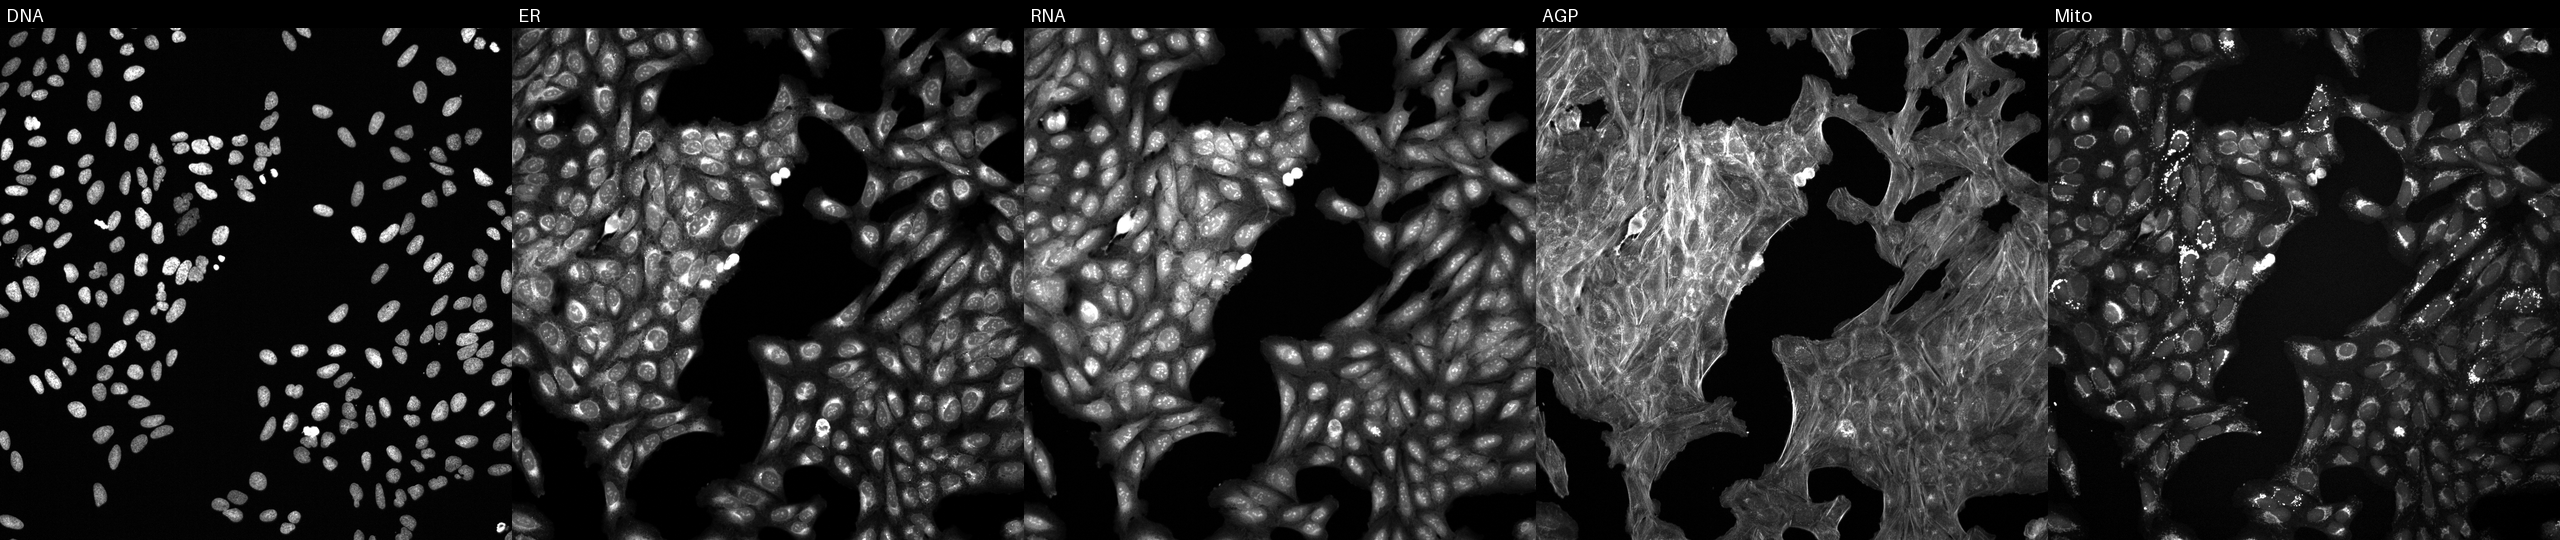
This image strip shows the five Cell Painting channels for a single field of U2OS cells treated with a small-molecule compound (InChIKey NKGVITVFYZAGIS-UHFFFAOYSA-N). From left to right: DNA, ER, RNA, AGP, and Mito. Source 6, plate 110000293082, well L22.